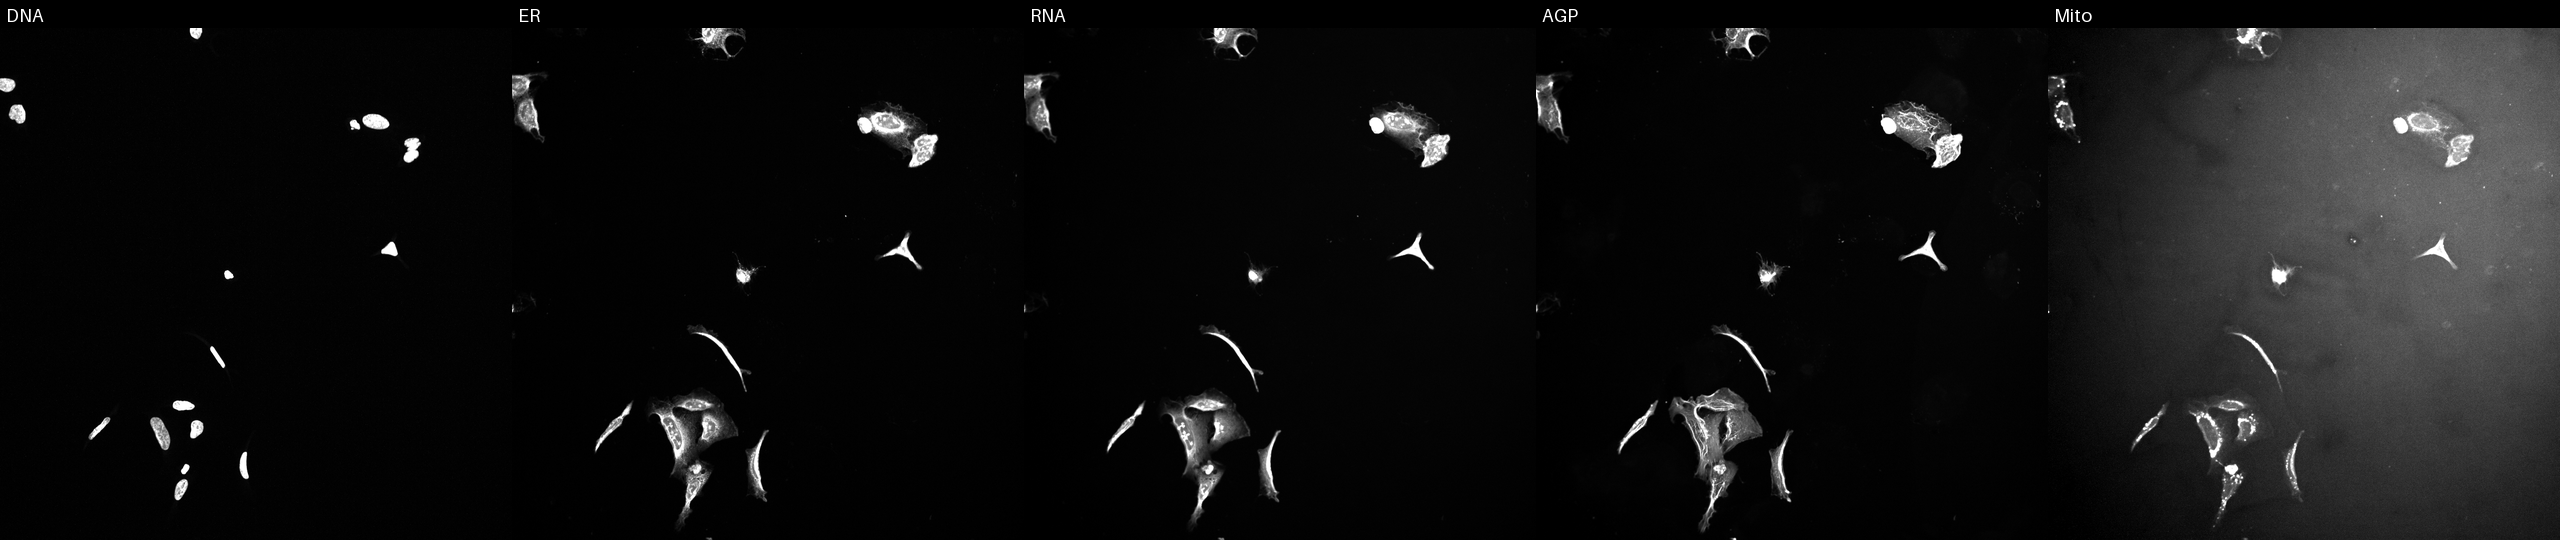
U2OS cells, Cell Painting assay, treated with a small-molecule compound. Channels (left→right): DNA (nuclei); ER (endoplasmic reticulum); RNA (nucleoli and cytoplasmic RNA); AGP (actin cytoskeleton, Golgi, and plasma membrane); Mito (mitochondria). Each panel is percentile-stretched 16-bit fluorescence. Source 10, plate Dest210727-153003, well P19.